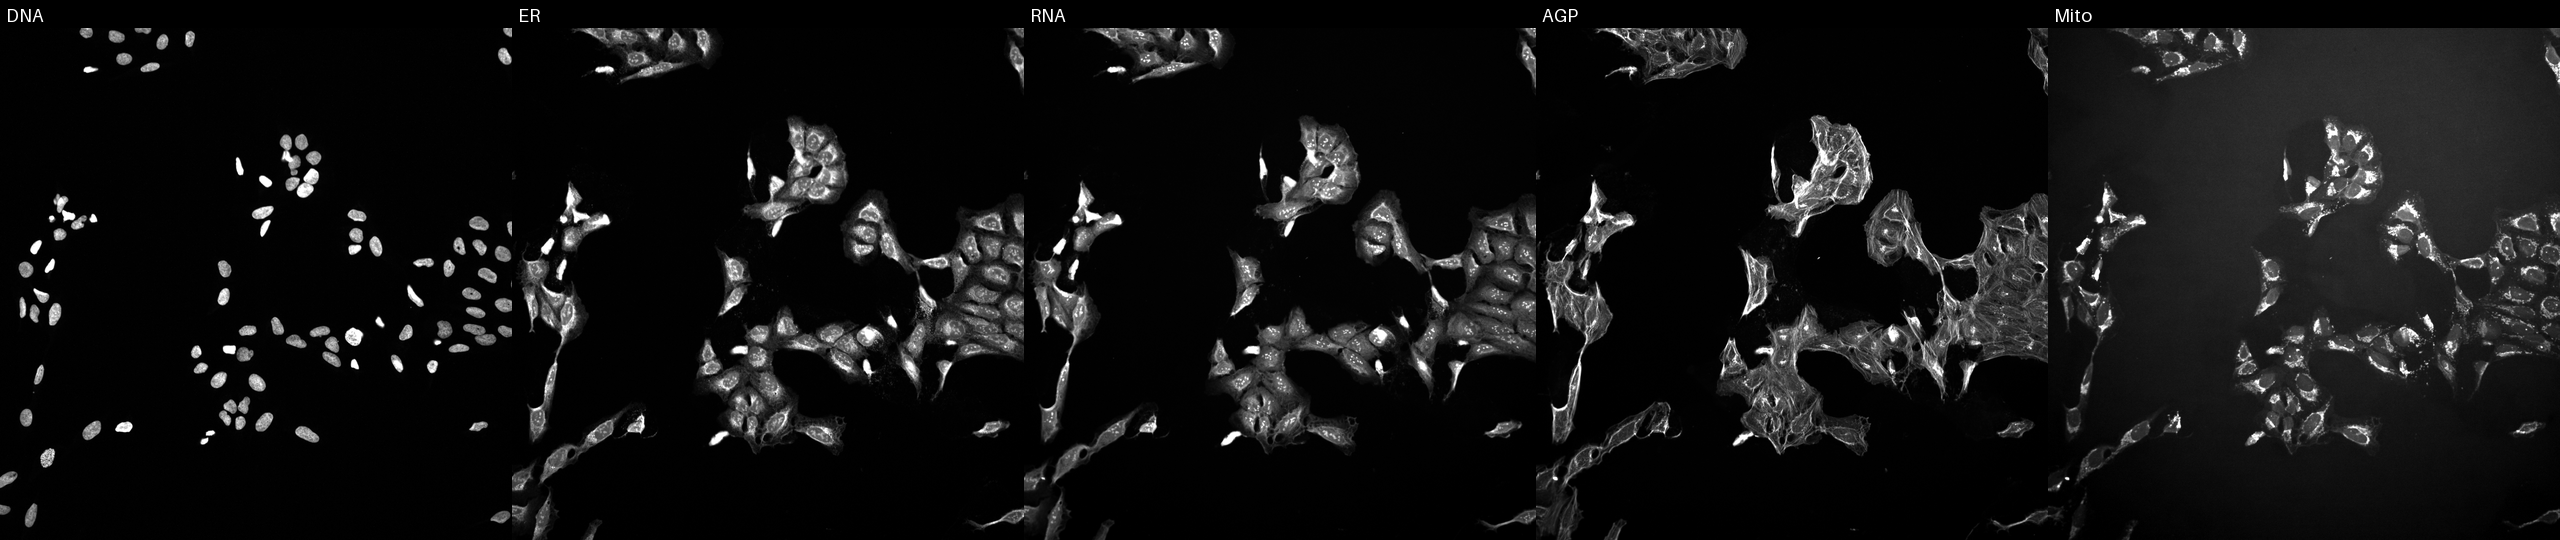
High-content fluorescence microscopy (Cell Painting). Cell line: U2OS. Perturbation: perturbed with a small-molecule compound (InChIKey TXZPMHLMPKIUGK-UHFFFAOYSA-N) [SMILES: COc1ccccc1S(=O)(=O)Nc1ccc2c(c1)CN(C)C(=O)N2]. Channels (left→right): DNA, ER, RNA, AGP, and Mito.